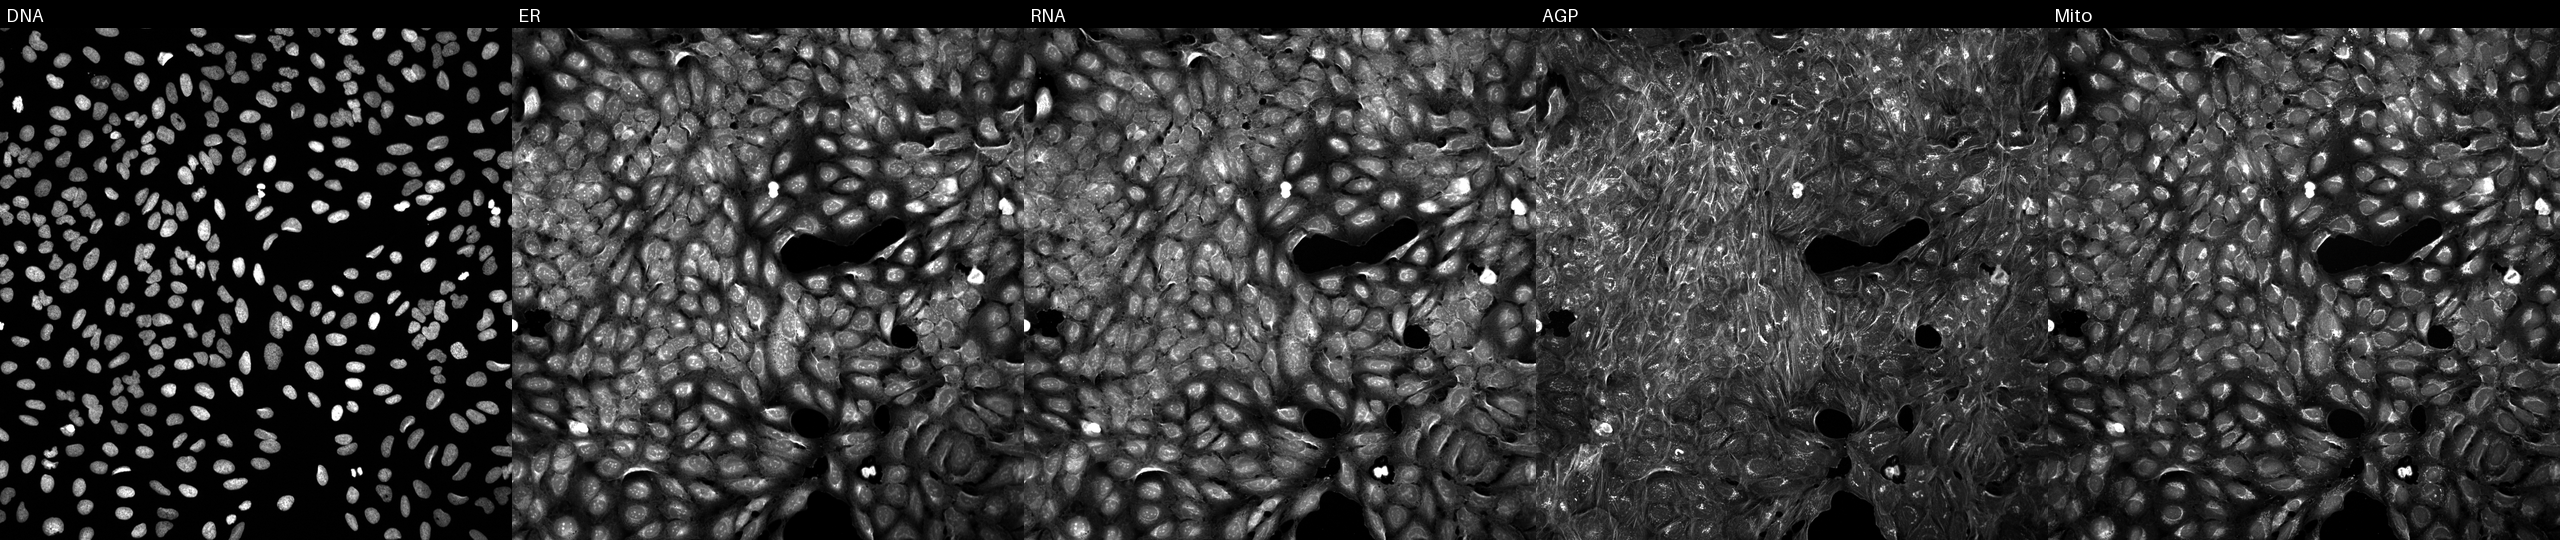
U2OS cells, Cell Painting assay, treated with a small-molecule compound (InChIKey HKOBKHSZJASDHY-UHFFFAOYSA-N) (JUMP id JCP2022_030812). The five panels, left to right, show Hoechst 33342, concanavalin A, SYTO 14, phalloidin and WGA, MitoTracker. Each panel is percentile-stretched 16-bit fluorescence. Source 5, plate APTJUM106, well N19.